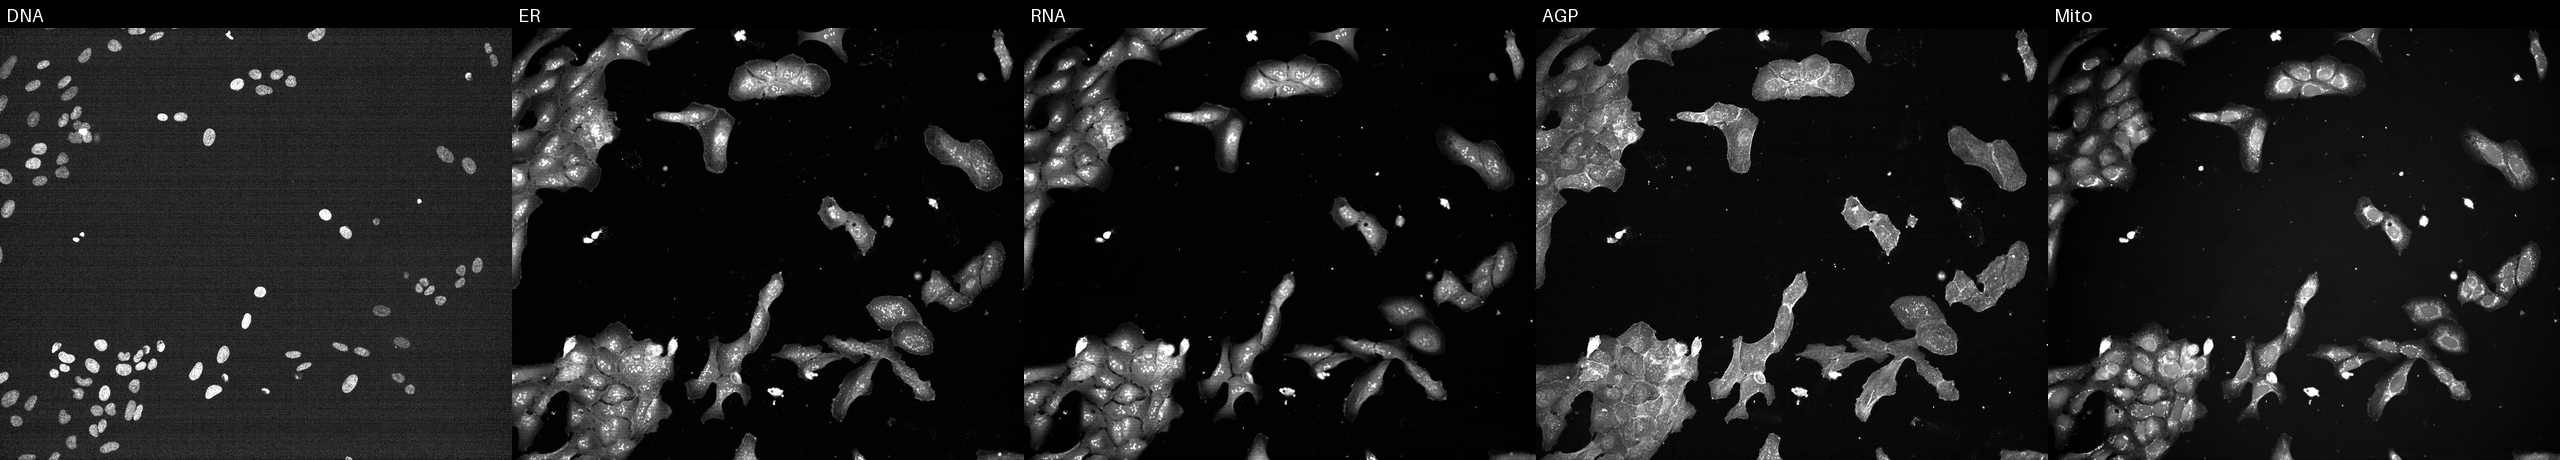
Five-channel Cell Painting image of U2OS cells perturbed with a small-molecule compound. Panels show, left to right, DNA (nuclei); ER (endoplasmic reticulum); RNA (nucleoli and cytoplasmic RNA); AGP (actin cytoskeleton, Golgi, and plasma membrane); Mito (mitochondria). Source 7, plate CP1-SC1-25, well P19.